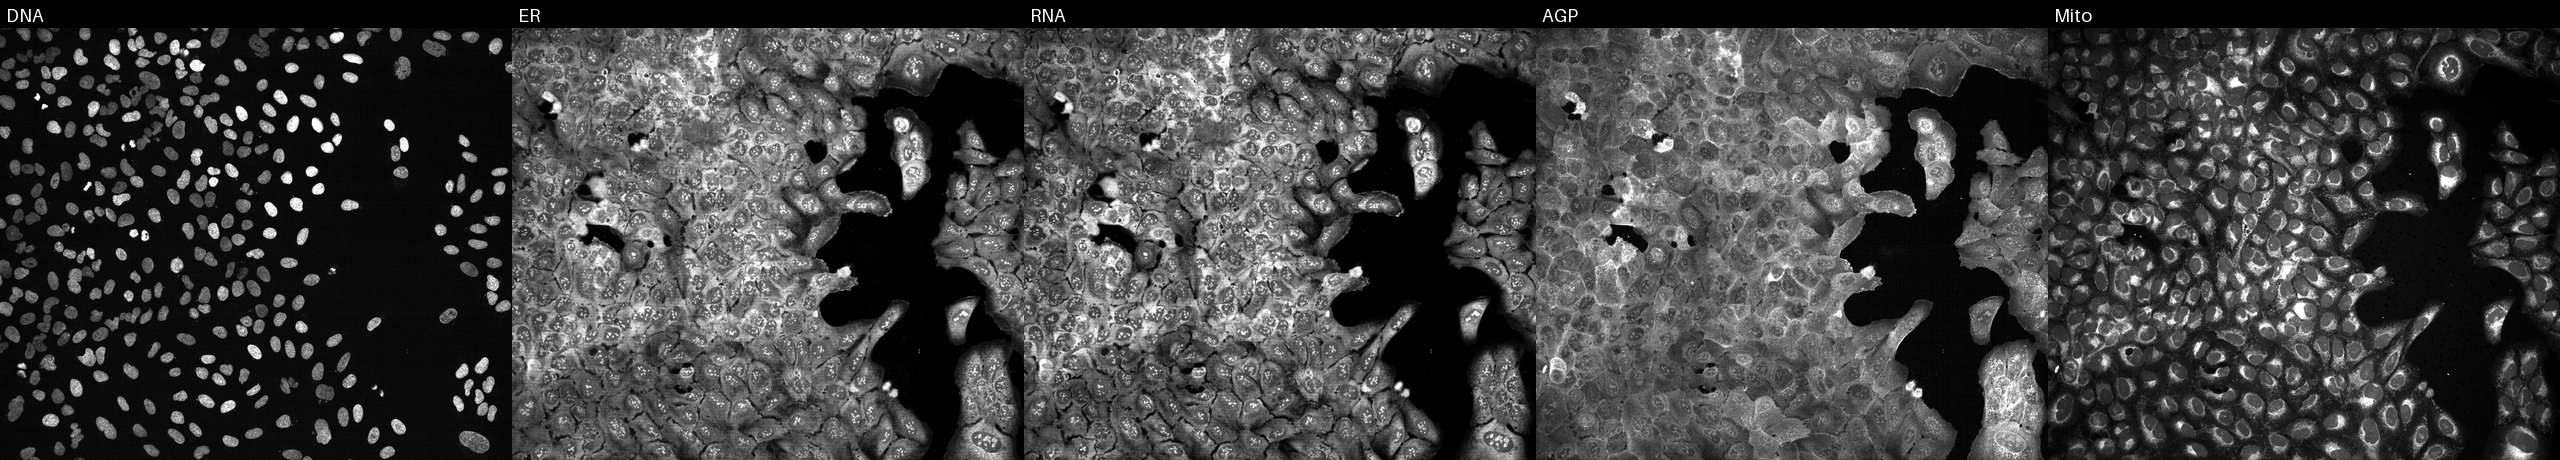
Five-channel Cell Painting image of U2OS cells with SCD knocked out by CRISPR (JUMP id JCP2022_806197). From left to right: DNA, ER, RNA, AGP, and Mito. Source 13, plate CP-CC9-R2-02, well G08.